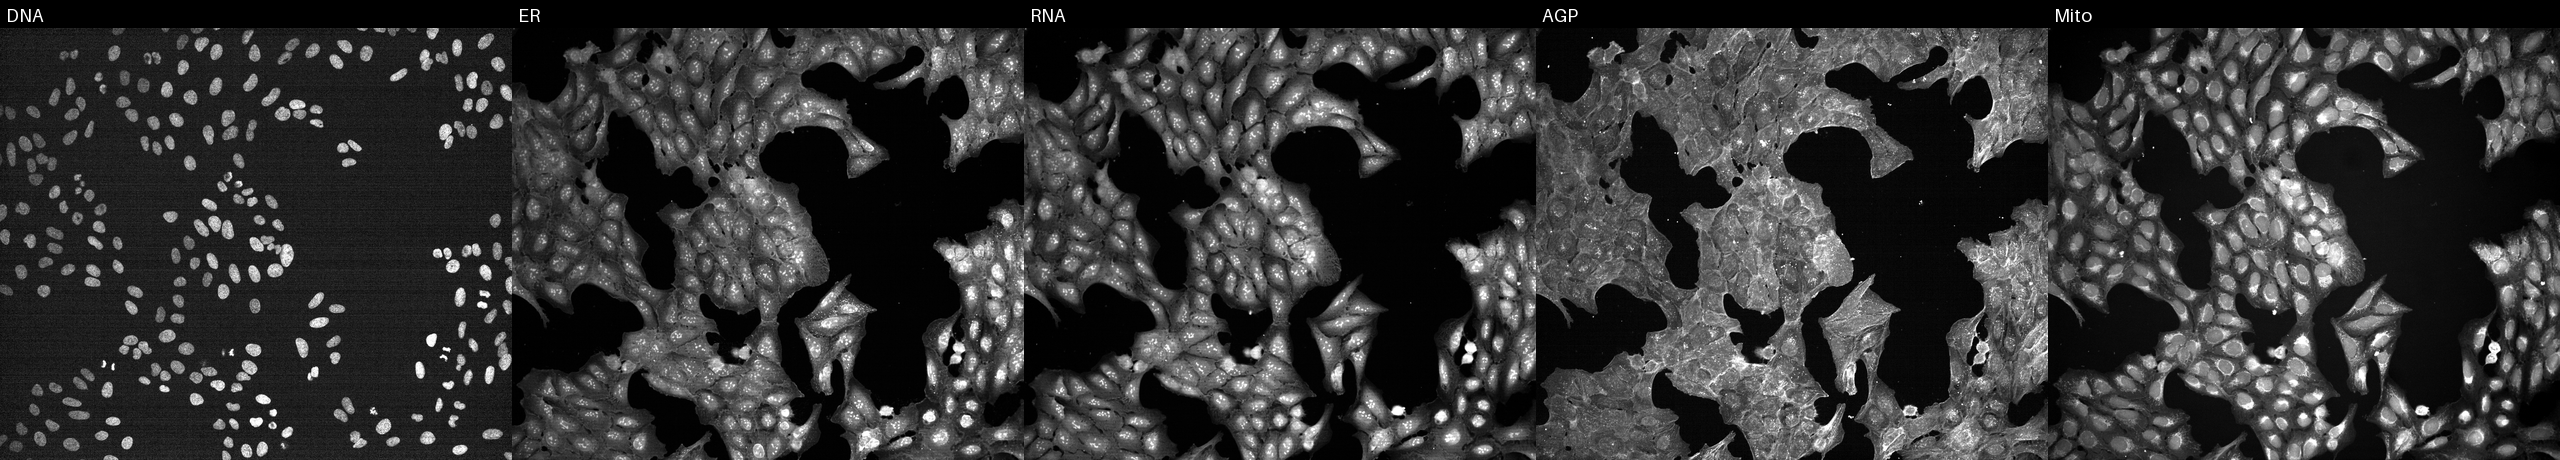
U2OS cells, Cell Painting assay, perturbed with a small-molecule compound (InChIKey JOLJIIDDOBNFHW-UHFFFAOYSA-N) (JUMP id JCP2022_041107). Panels show, left to right, Hoechst 33342, concanavalin A, SYTO 14, phalloidin and WGA, MitoTracker. Each panel is percentile-stretched 16-bit fluorescence.